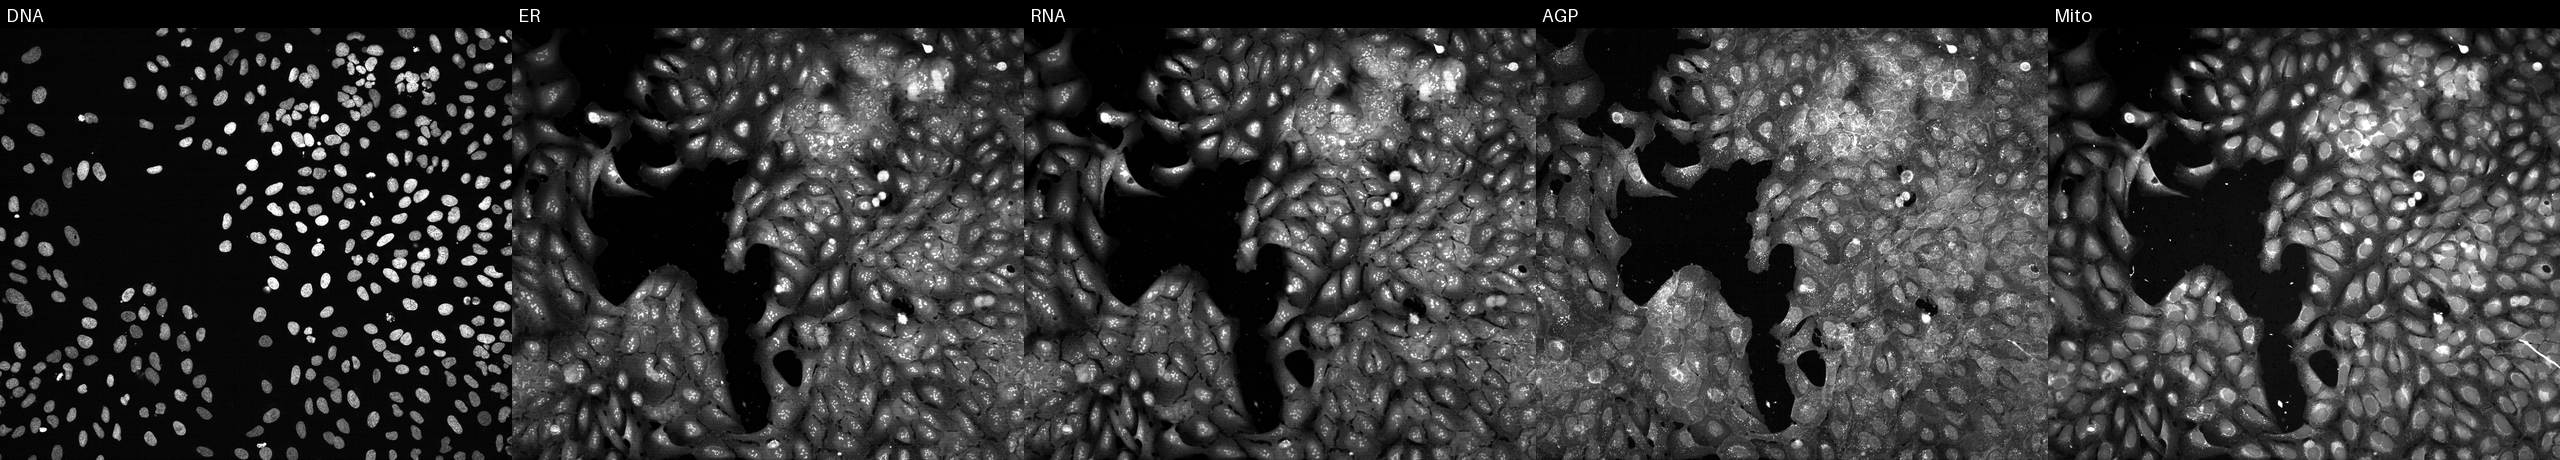
High-content fluorescence microscopy (Cell Painting). Cell line: U2OS. Perturbation: CRISPR-edited to disrupt EREG. Channels (left→right): Hoechst 33342, concanavalin A, SYTO 14, phalloidin and WGA, MitoTracker.